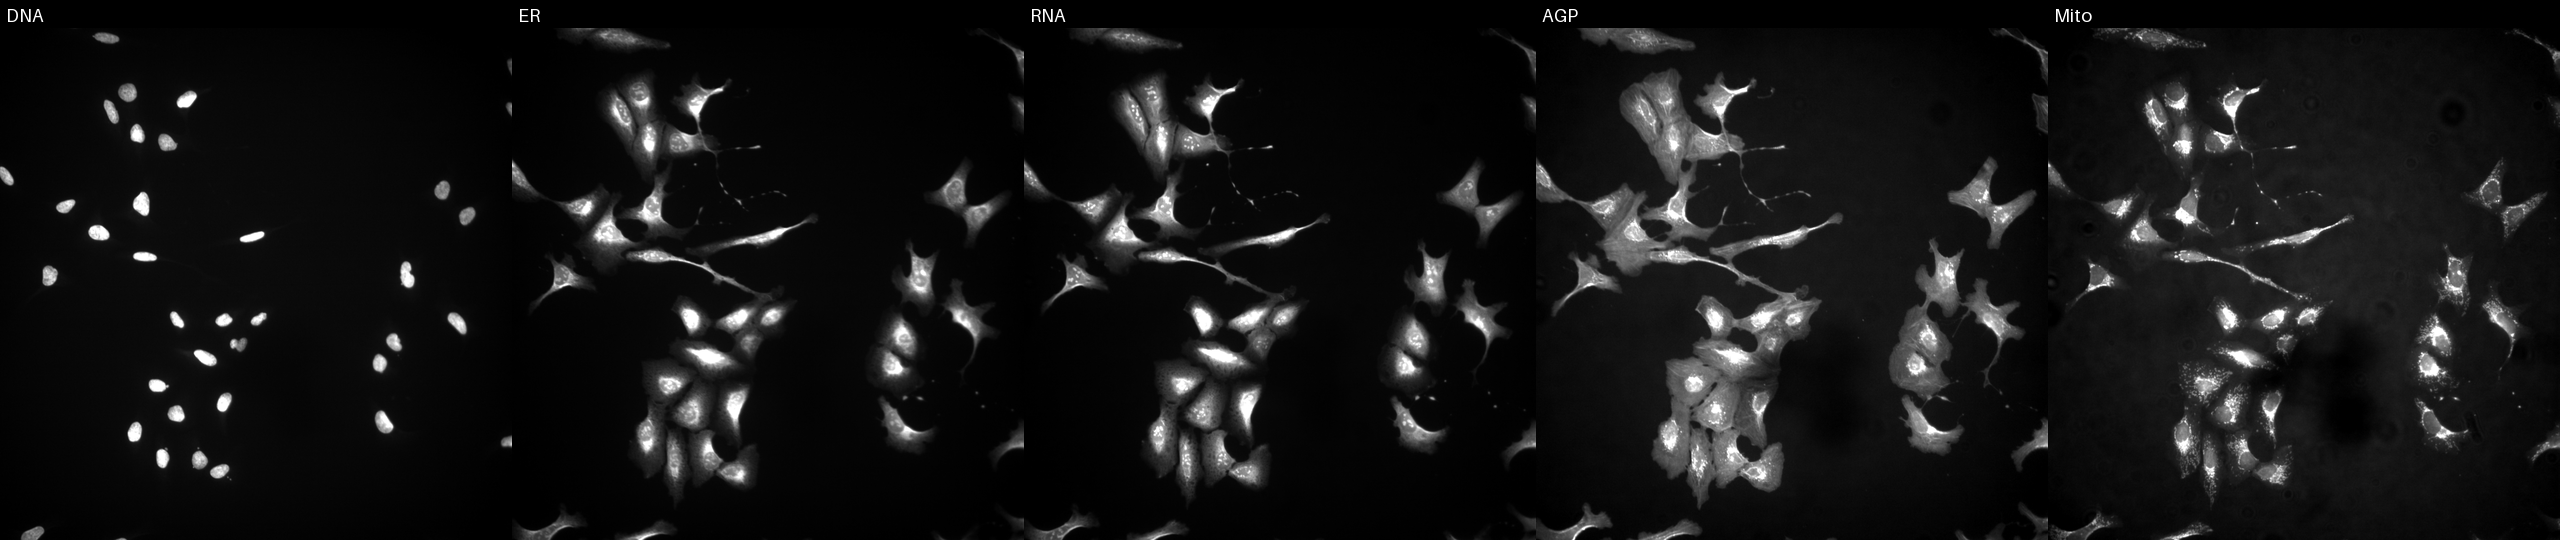
JUMP Cell Painting — ORF plate. U2OS cells expressing eGFP (ORF positive control) (JUMP id JCP2022_915132). Channels (left→right): DNA, ER, RNA, AGP, and Mito.